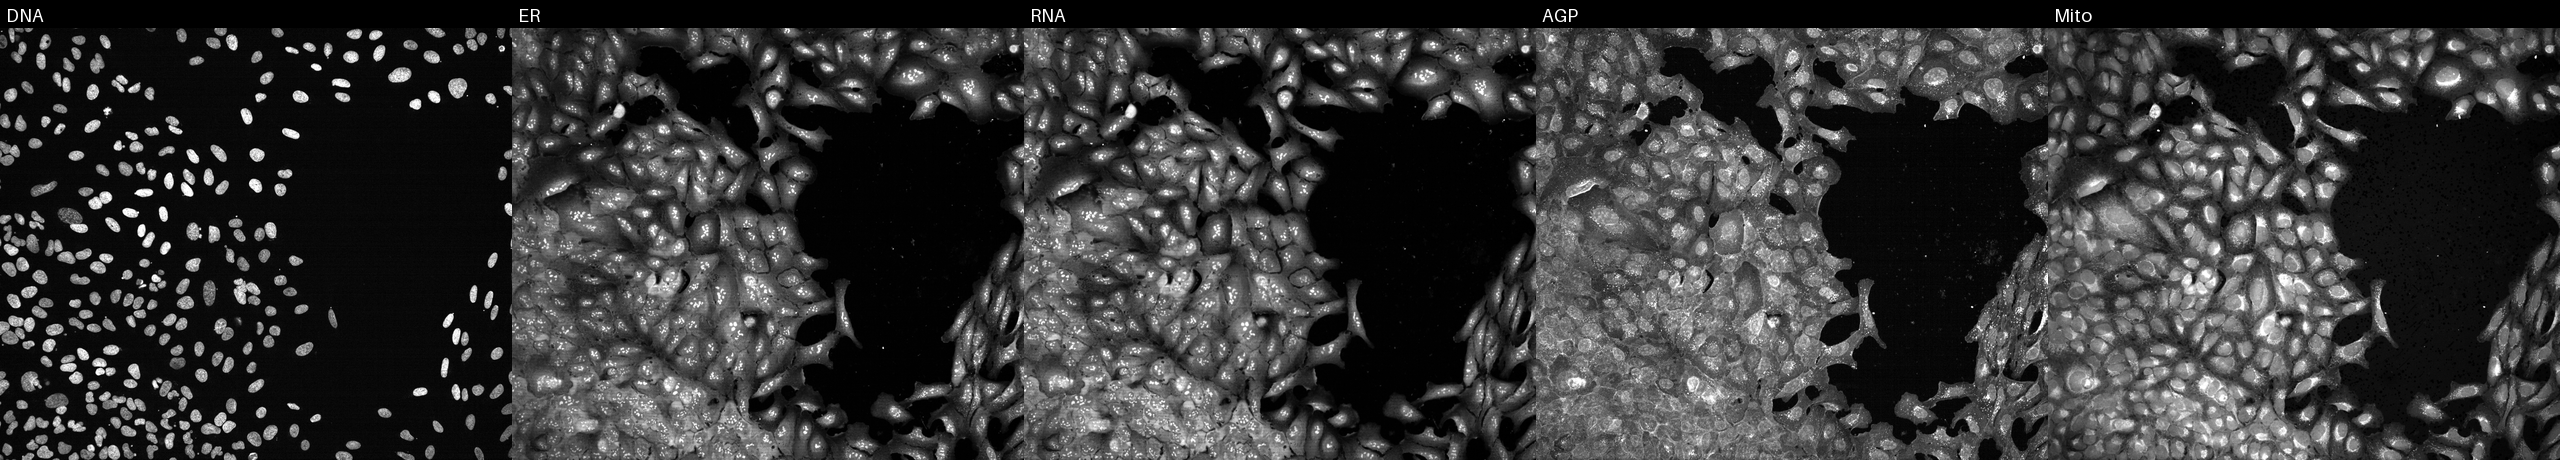
JUMP Cell Painting — CRISPR plate. U2OS cells following CRISPR knockout of UGT2B15 (JUMP id JCP2022_807528). Channels (left→right): DNA, ER, RNA, AGP, and Mito. Source 13, plate CP-CC9-R1-02, well C12.